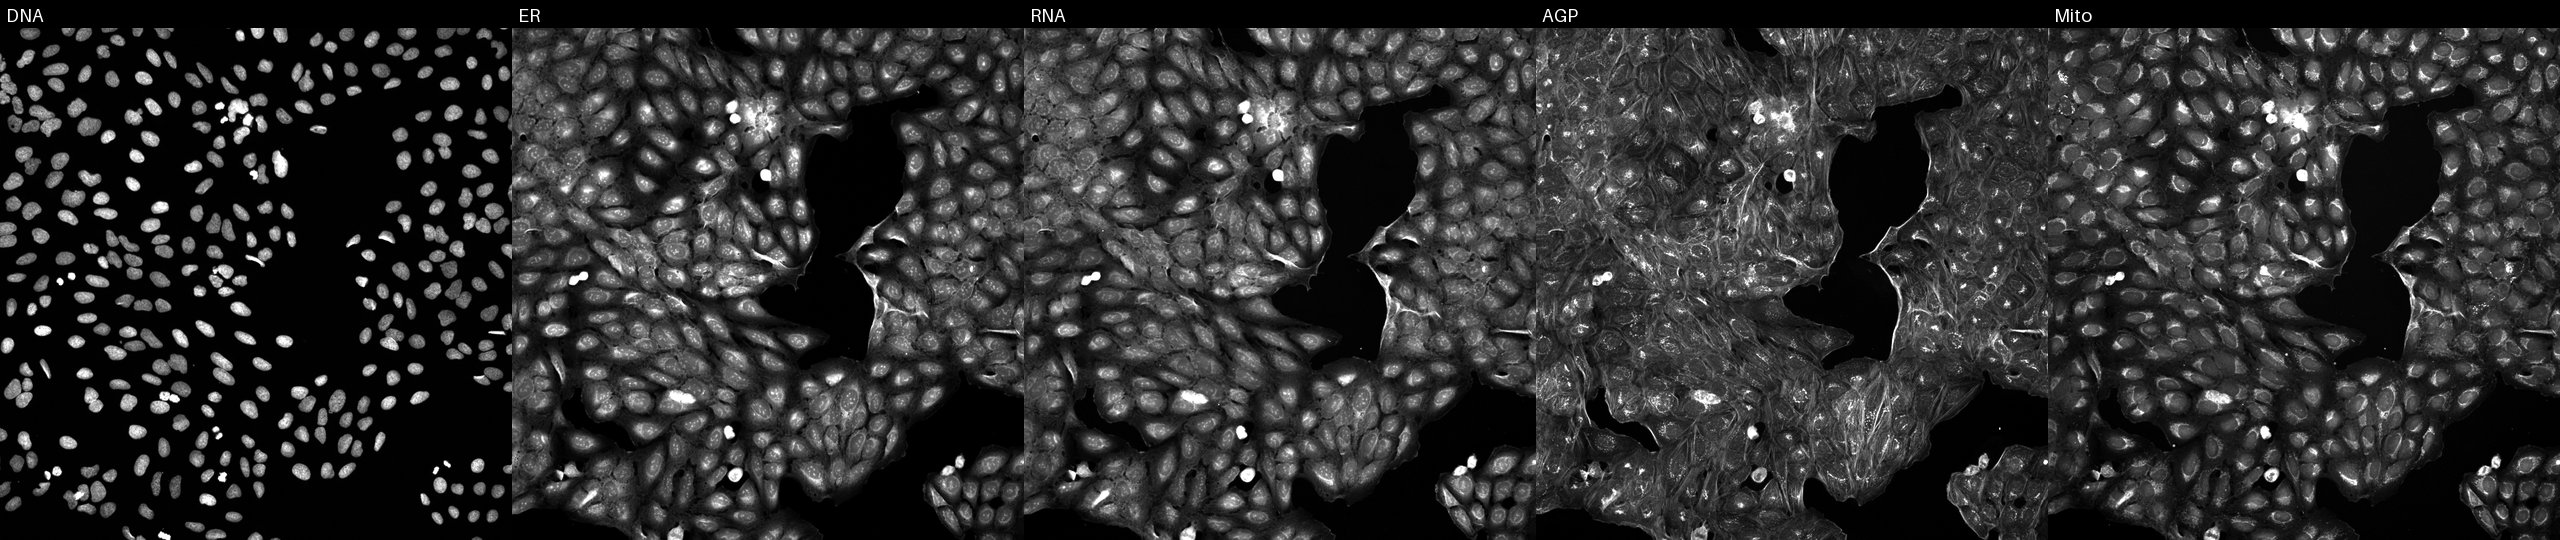
U2OS cells, Cell Painting assay, perturbed with a small-molecule compound (InChIKey WAHNWUHNKJJFLA-UHFFFAOYSA-N) (JUMP id JCP2022_097483). Panels show, left to right, Hoechst 33342, concanavalin A, SYTO 14, phalloidin and WGA, MitoTracker. Each panel is percentile-stretched 16-bit fluorescence.